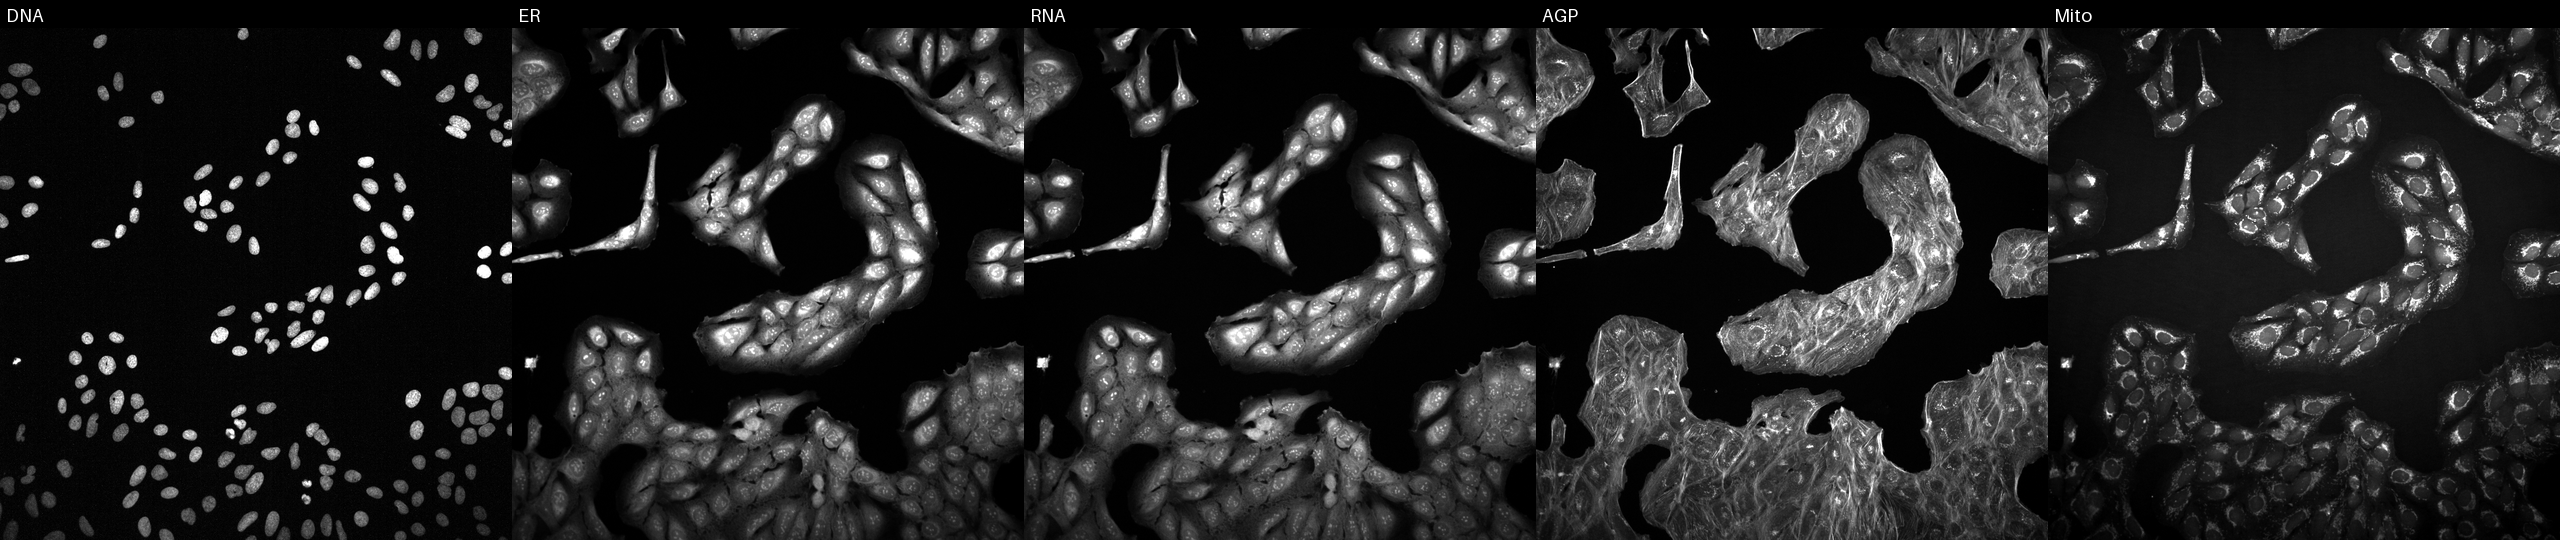
JUMP Cell Painting — COMPOUND plate. U2OS cells perturbed with a small-molecule compound (InChIKey RWOAILSWZYTGSM-UHFFFAOYSA-N) (JUMP id JCP2022_081199). The five panels, left to right, show Hoechst 33342, concanavalin A, SYTO 14, phalloidin and WGA, MitoTracker. Source 2, plate 1053601756, well A04.